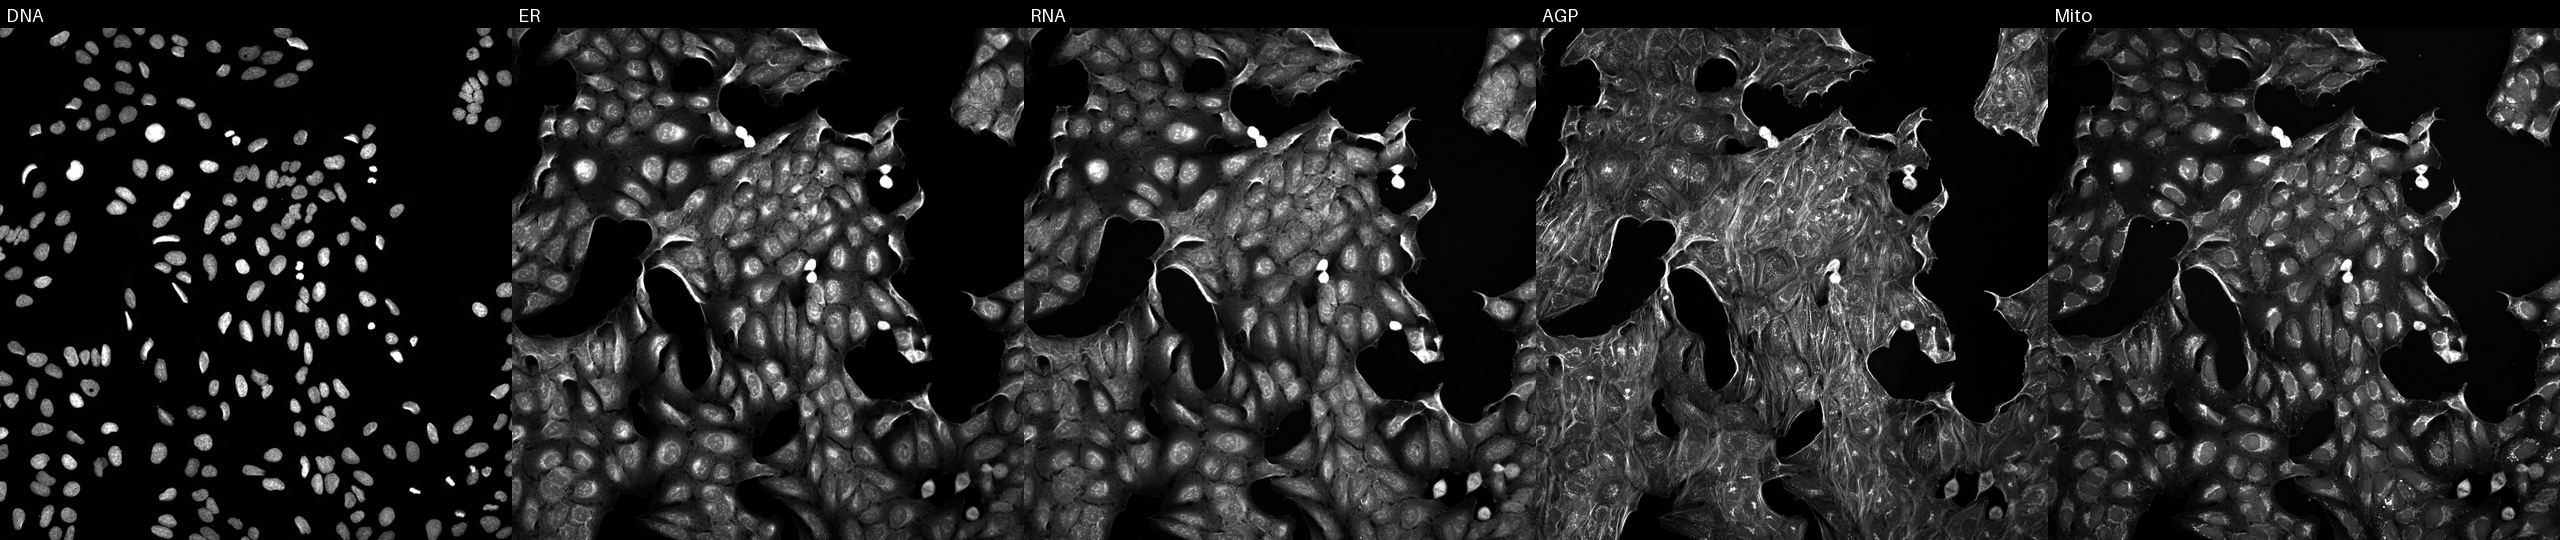
U2OS cells, Cell Painting assay, perturbed with a small-molecule compound. From left to right: Hoechst 33342, concanavalin A, SYTO 14, phalloidin and WGA, MitoTracker. Each panel is percentile-stretched 16-bit fluorescence.